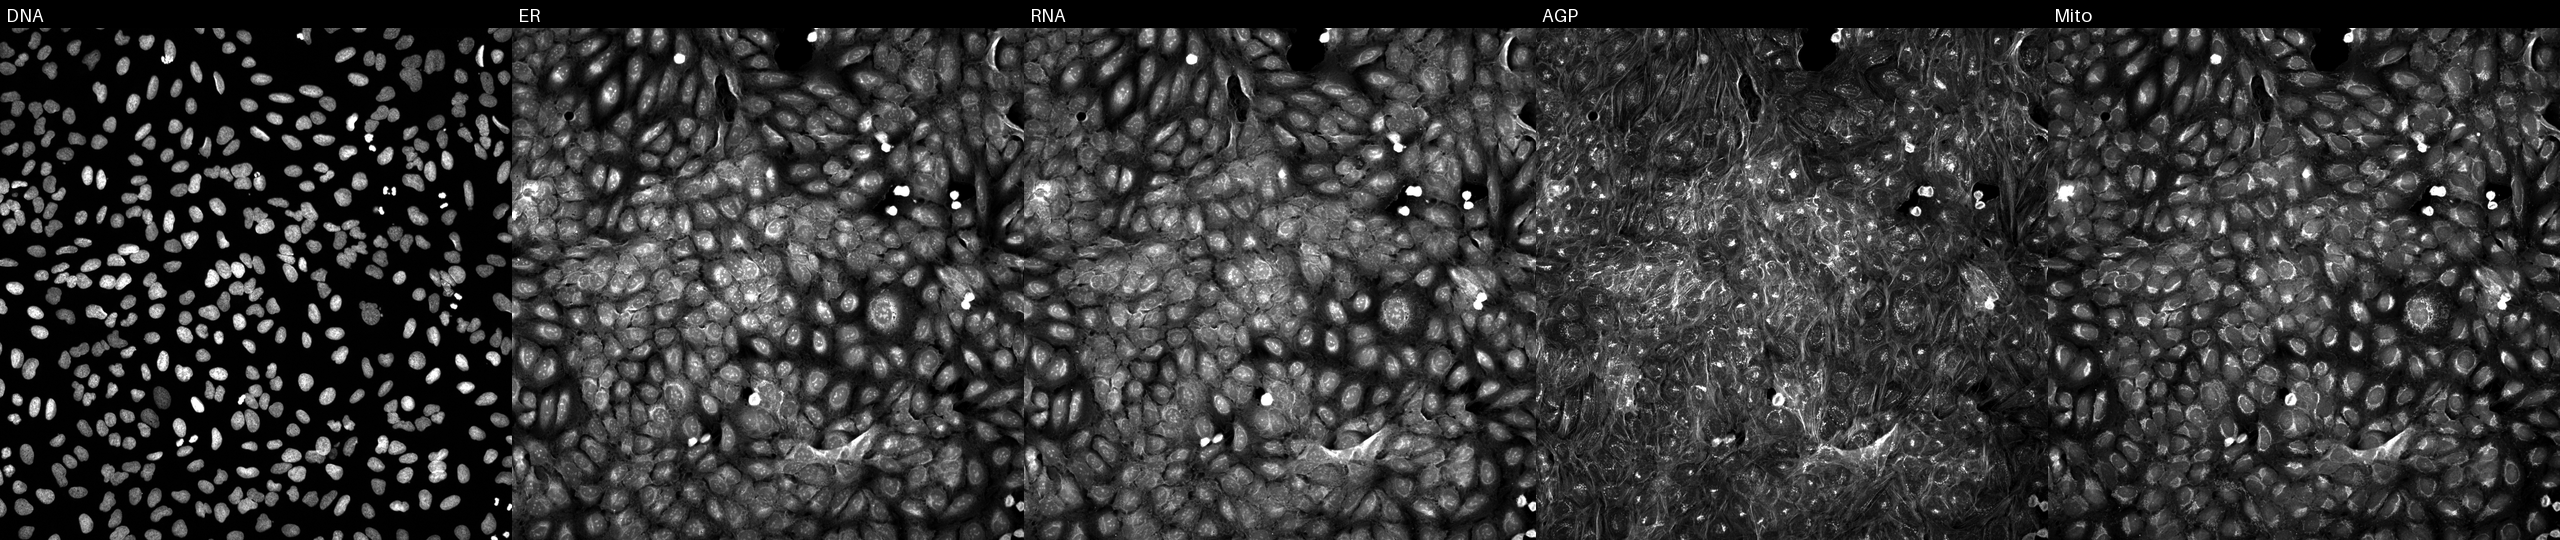
JUMP Cell Painting — COMPOUND plate. U2OS cells exposed to a small-molecule compound (InChIKey SIVKUYGRPBOMDF-UHFFFAOYSA-N) [SMILES: Cc1ccc(=NC(=O)C2CCN(Cc3nc(C)ccc3O)CC2)[nH]c1]. The five panels, left to right, show DNA, ER, RNA, AGP, and Mito.